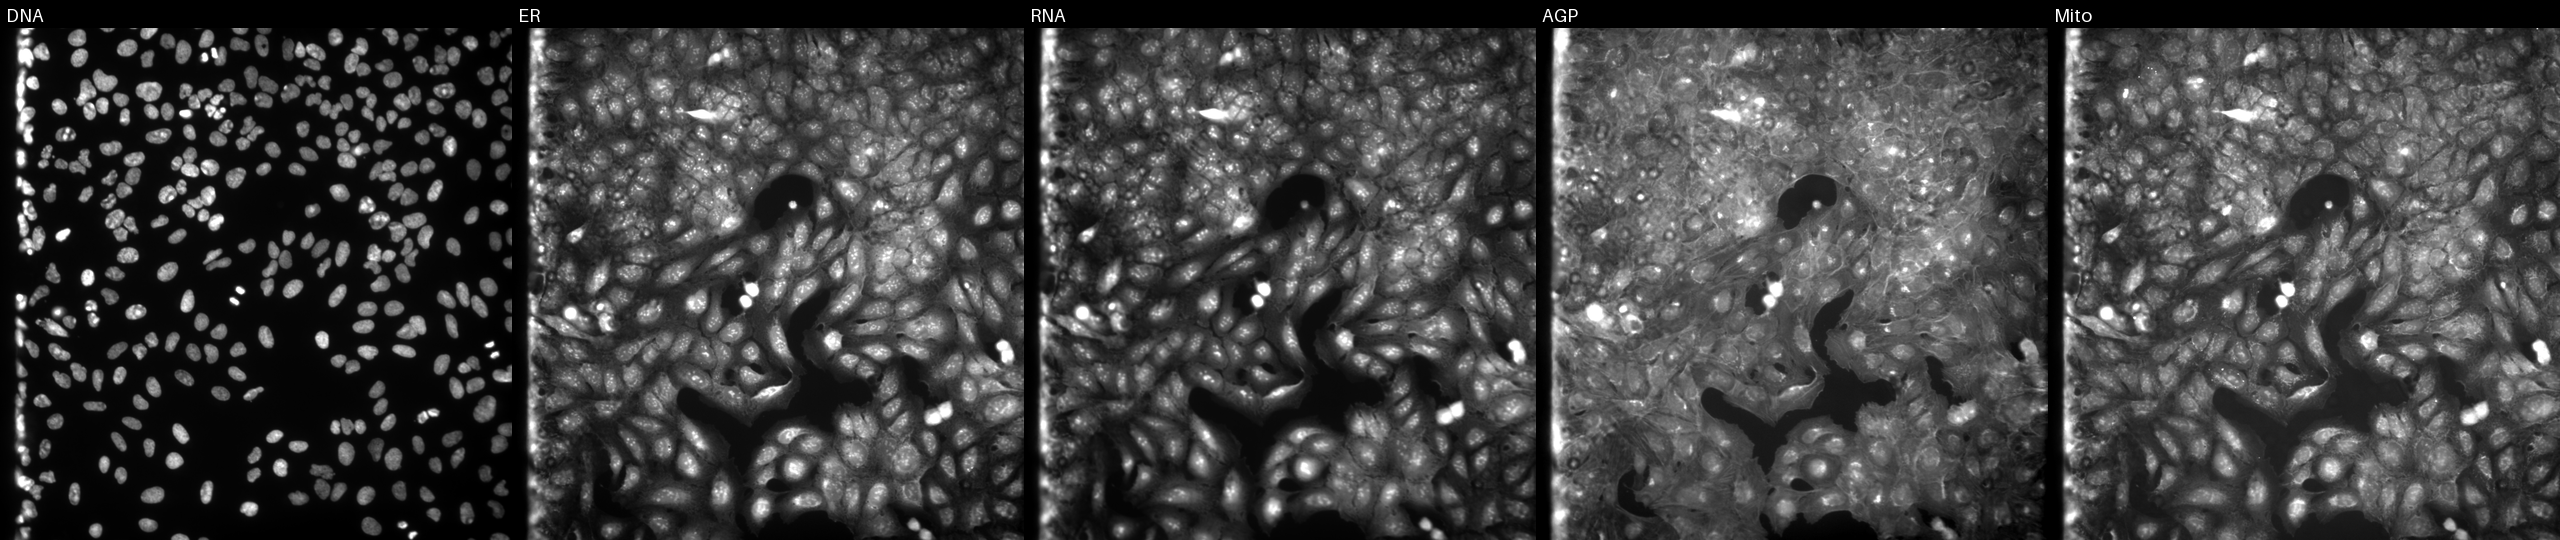
JUMP Cell Painting — COMPOUND plate. U2OS cells treated with a small-molecule compound (InChIKey URQOWYRXQNMXLF-UHFFFAOYSA-N). The five panels, left to right, show DNA, ER, RNA, AGP, and Mito.